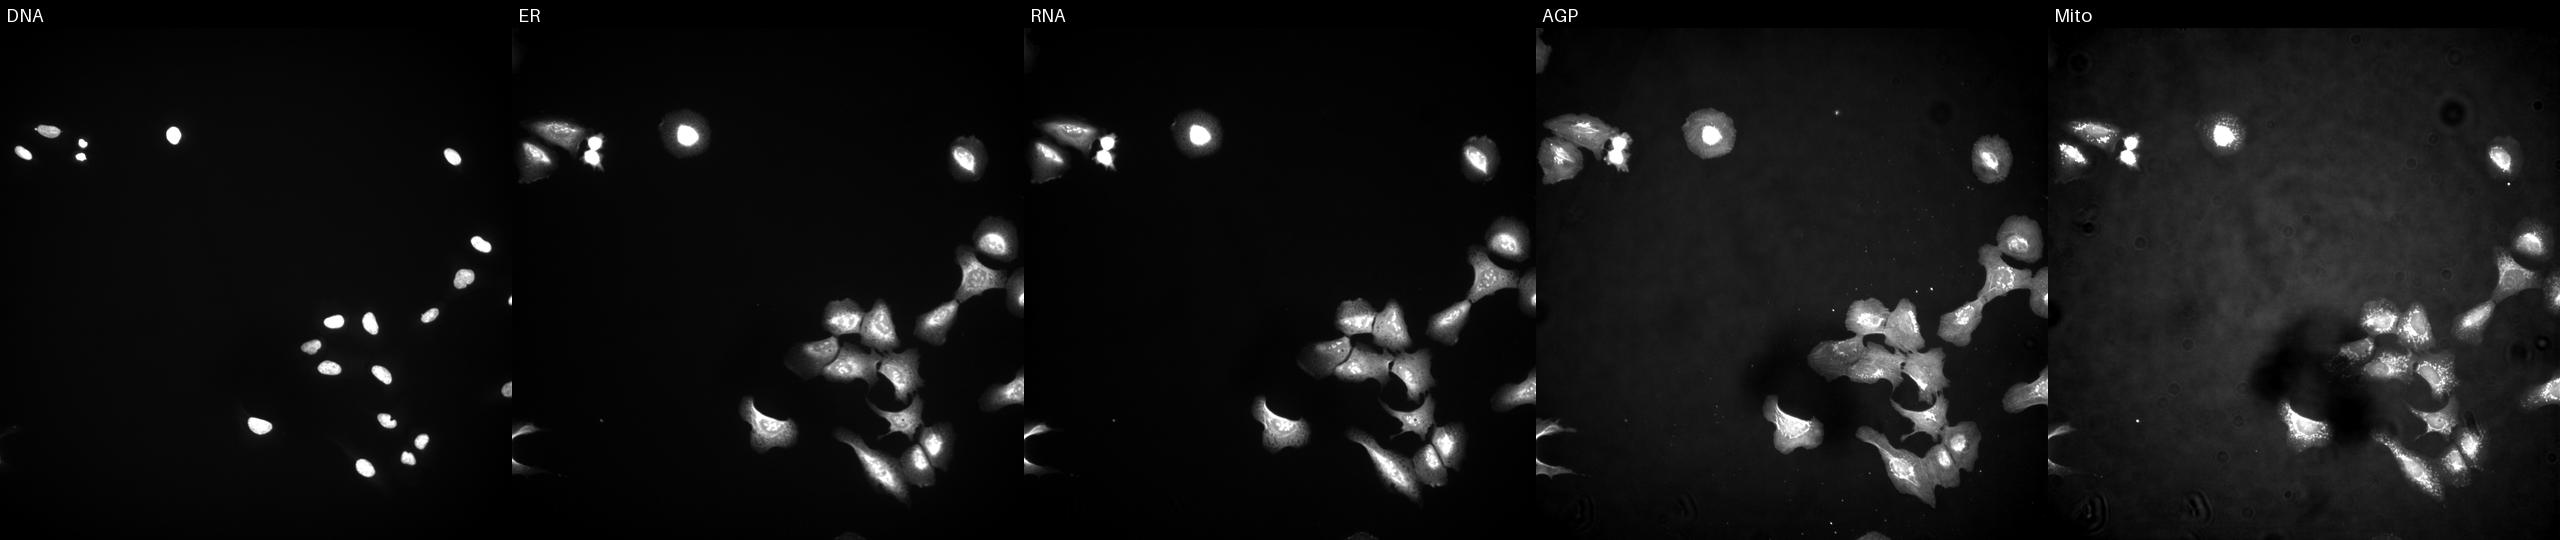
JUMP Cell Painting — ORF plate. U2OS cells with KRTAP13-4 overexpressed (ORF) (JUMP id JCP2022_905040). The five panels, left to right, show DNA, ER, RNA, AGP, and Mito. Source 4, plate BR00124790, well M16.